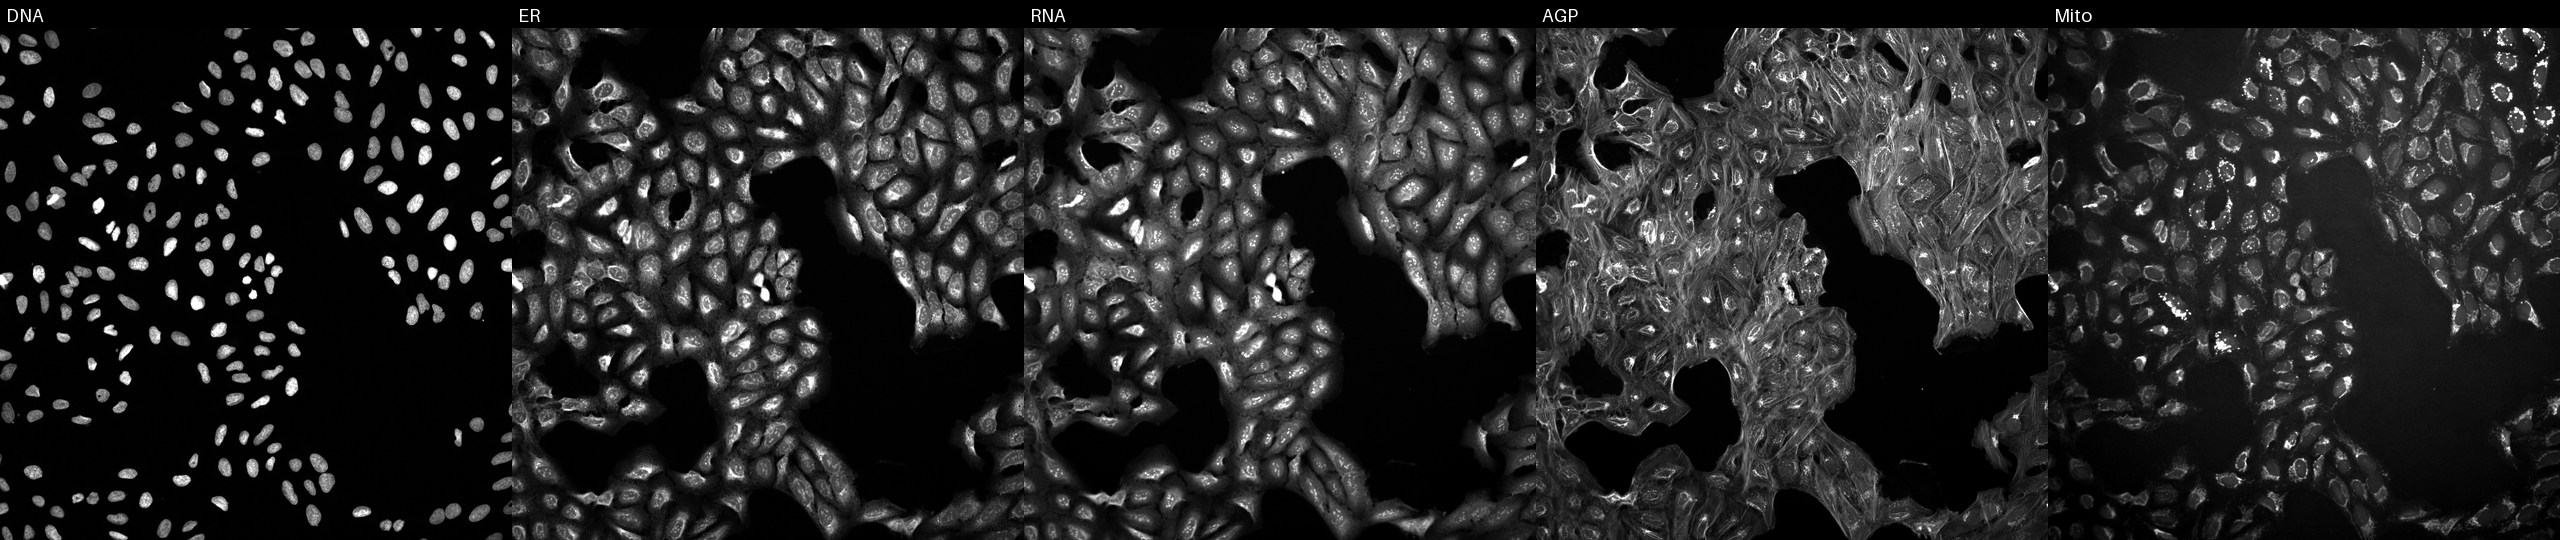
Five-channel Cell Painting image of U2OS cells exposed to a small-molecule compound. The five panels, left to right, show Hoechst 33342, concanavalin A, SYTO 14, phalloidin and WGA, MitoTracker. Source 10, plate Dest210531-152324, well H03.